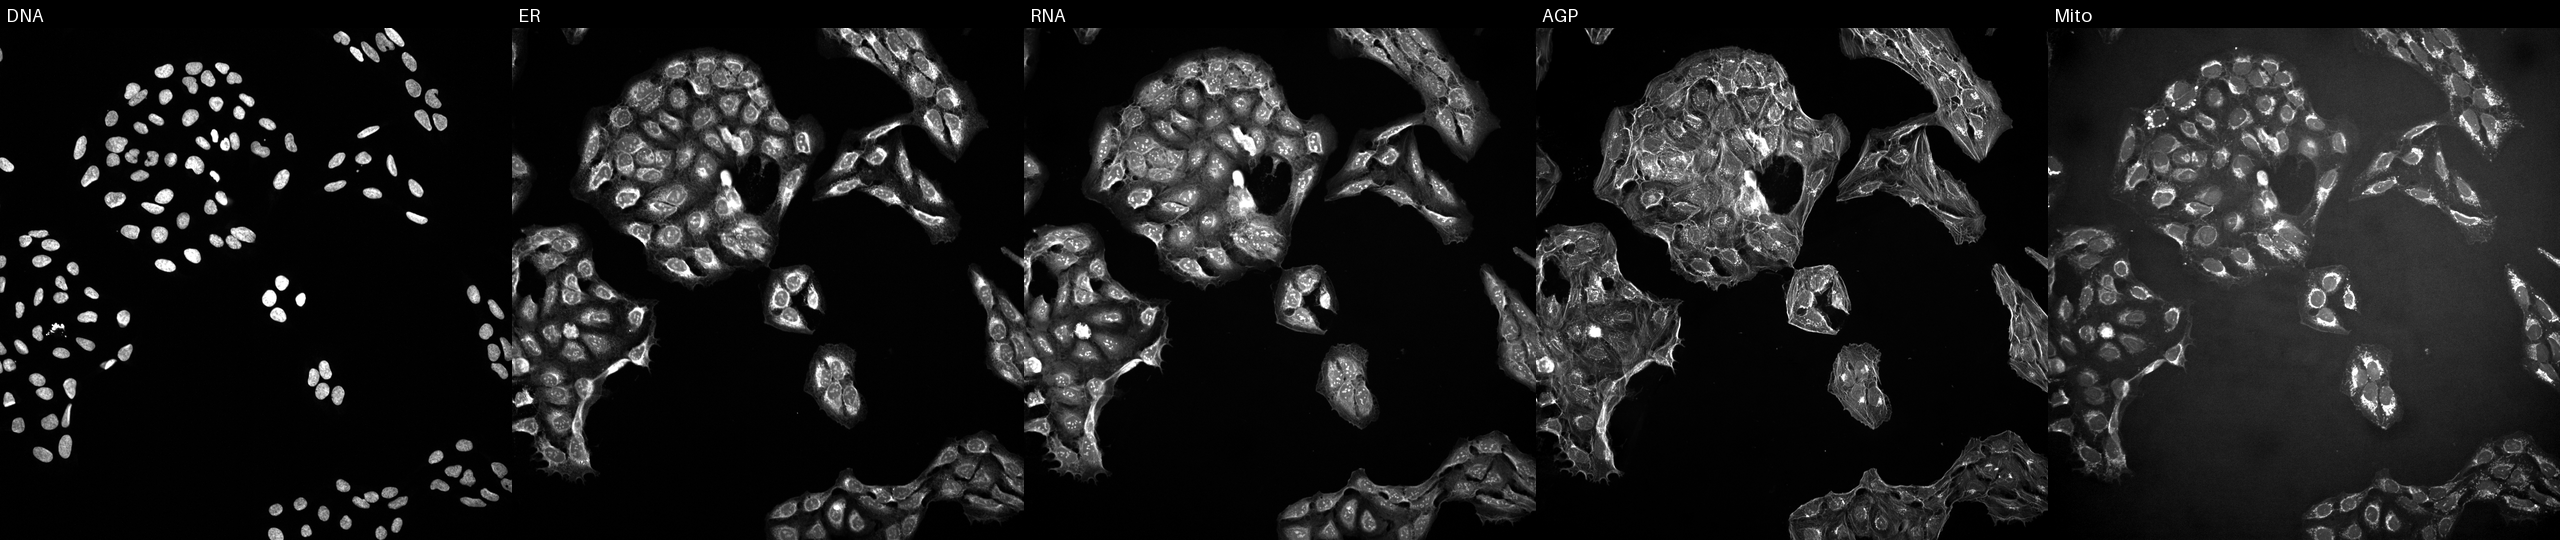
This image strip shows the five Cell Painting channels for a single field of U2OS cells in an empty control well (no perturbation). Panels show, left to right, DNA, ER, RNA, AGP, and Mito.